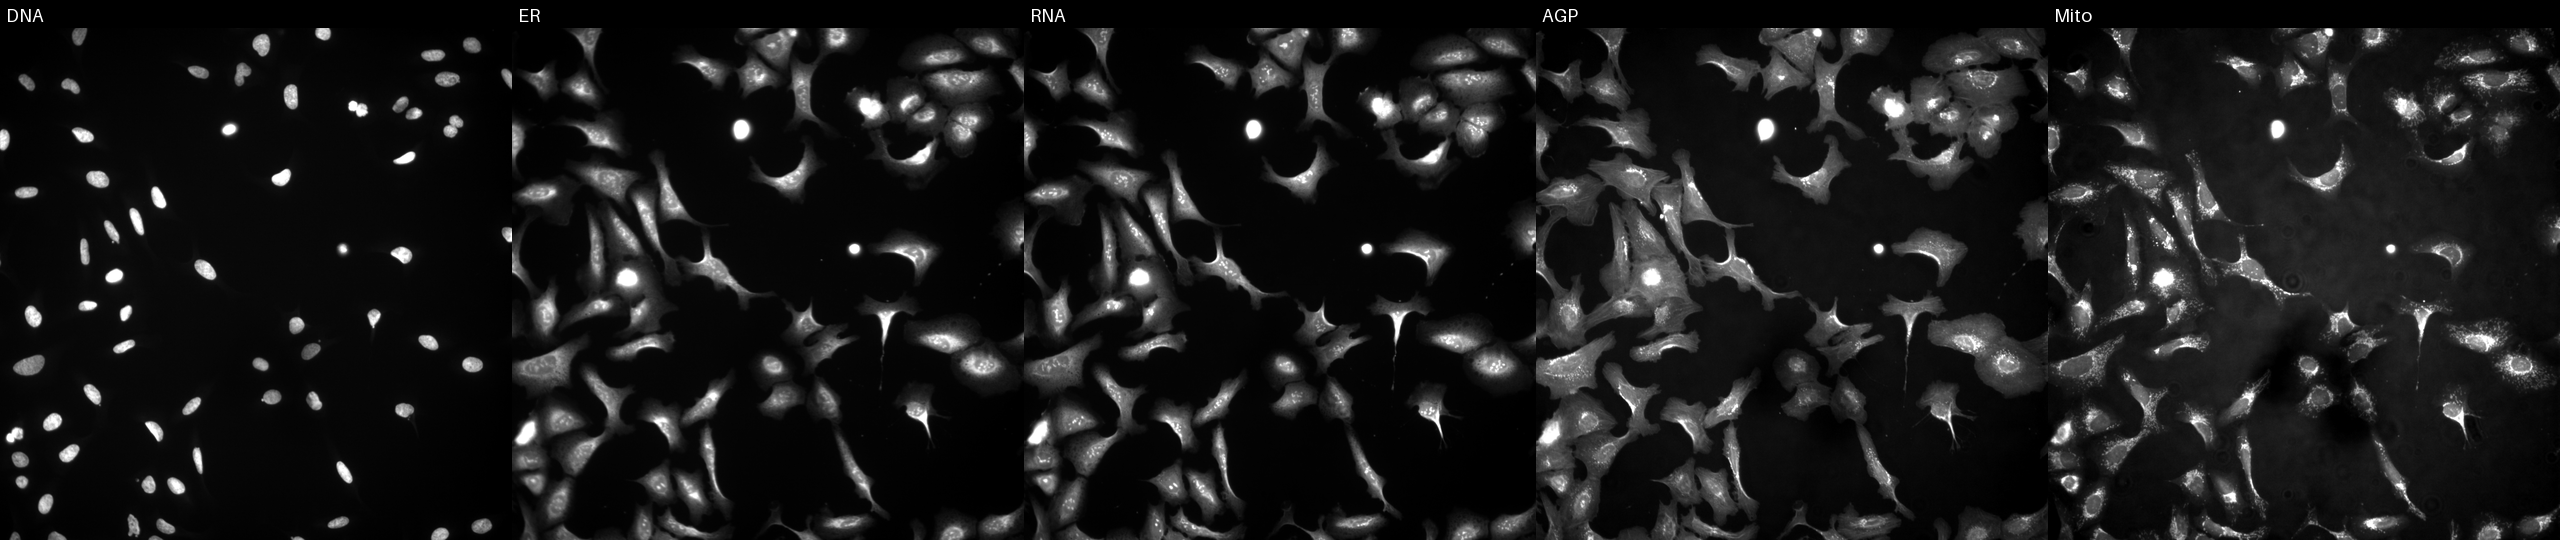
JUMP Cell Painting — ORF plate. U2OS cells overexpressing KRT2 via ORF transduction. Panels show, left to right, Hoechst 33342, concanavalin A, SYTO 14, phalloidin and WGA, MitoTracker.